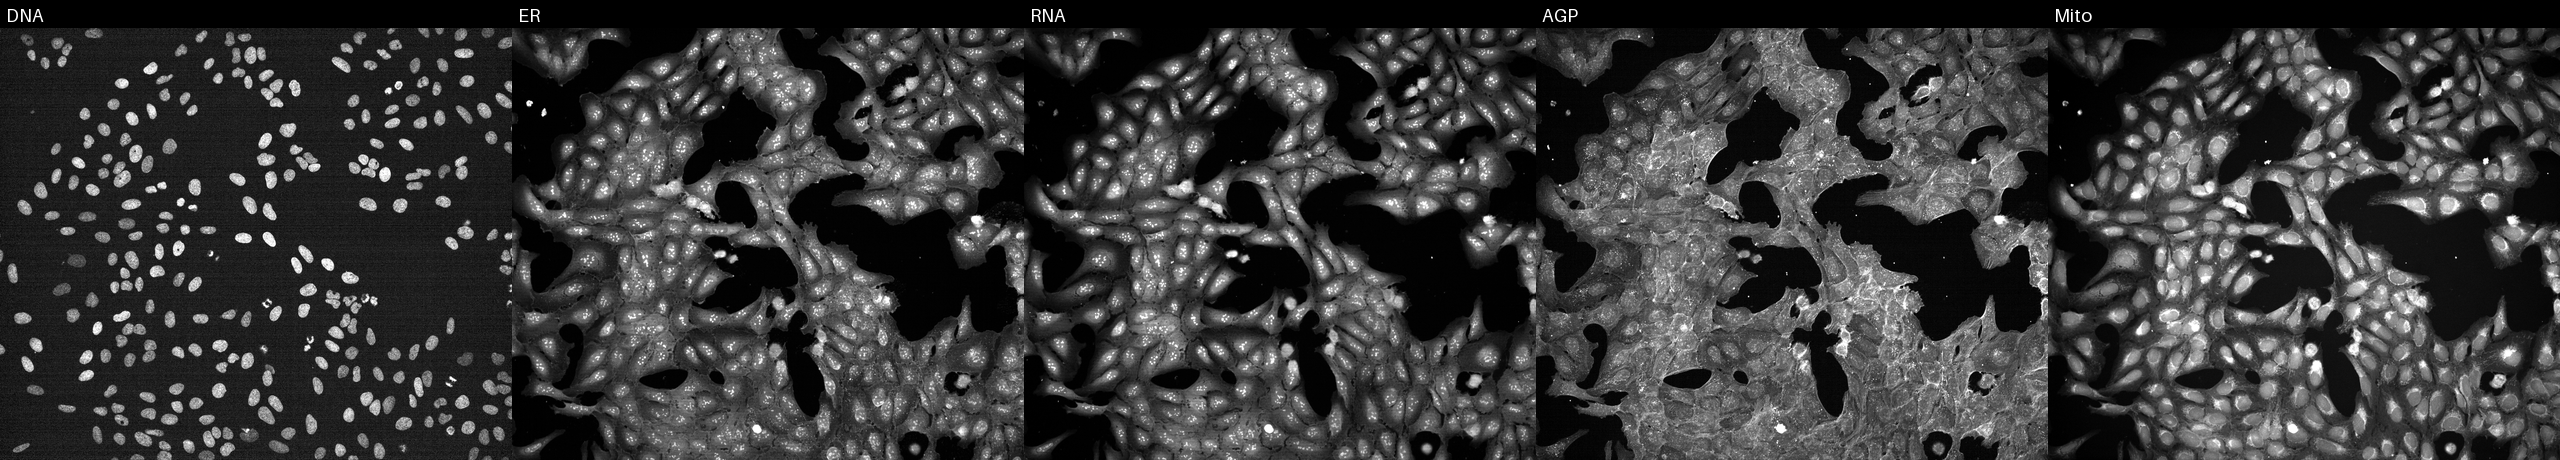
This image strip shows the five Cell Painting channels for a single field of U2OS cells treated with a small-molecule compound (InChIKey UPWGQKDVAURUGE-UHFFFAOYSA-N) [SMILES: CCCCCCCCC=CCCCCCCCC(=O)OC(CO)CO] (JUMP id JCP2022_090768). Panels show, left to right, DNA (nuclei); ER (endoplasmic reticulum); RNA (nucleoli and cytoplasmic RNA); AGP (actin cytoskeleton, Golgi, and plasma membrane); Mito (mitochondria).